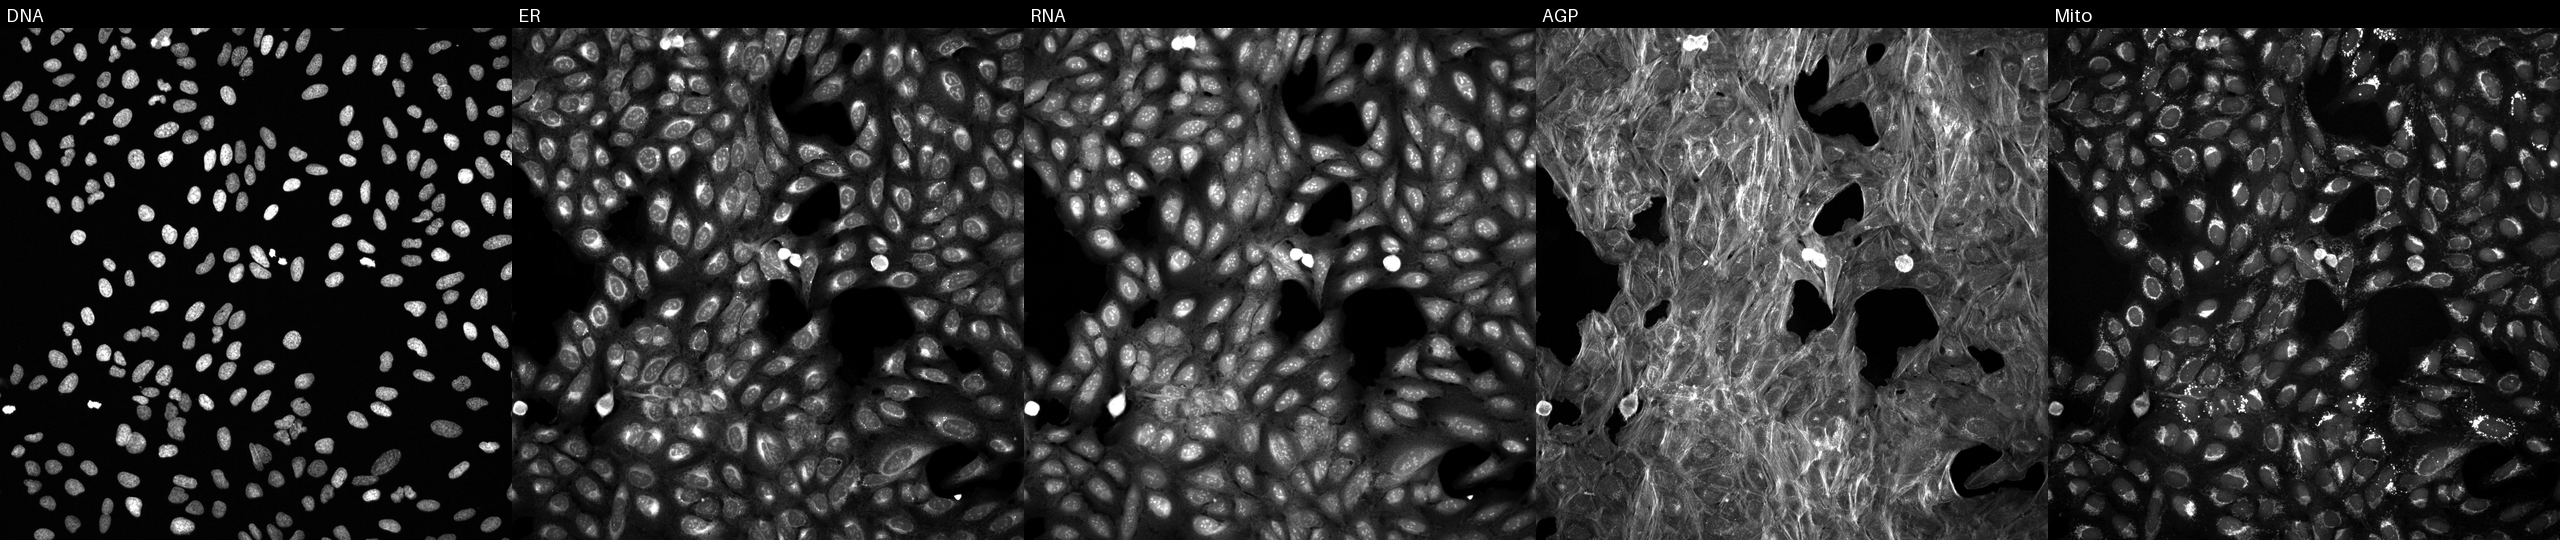
JUMP Cell Painting — COMPOUND plate. U2OS cells perturbed with a small-molecule compound (JUMP id JCP2022_040276). From left to right: Hoechst 33342, concanavalin A, SYTO 14, phalloidin and WGA, MitoTracker.